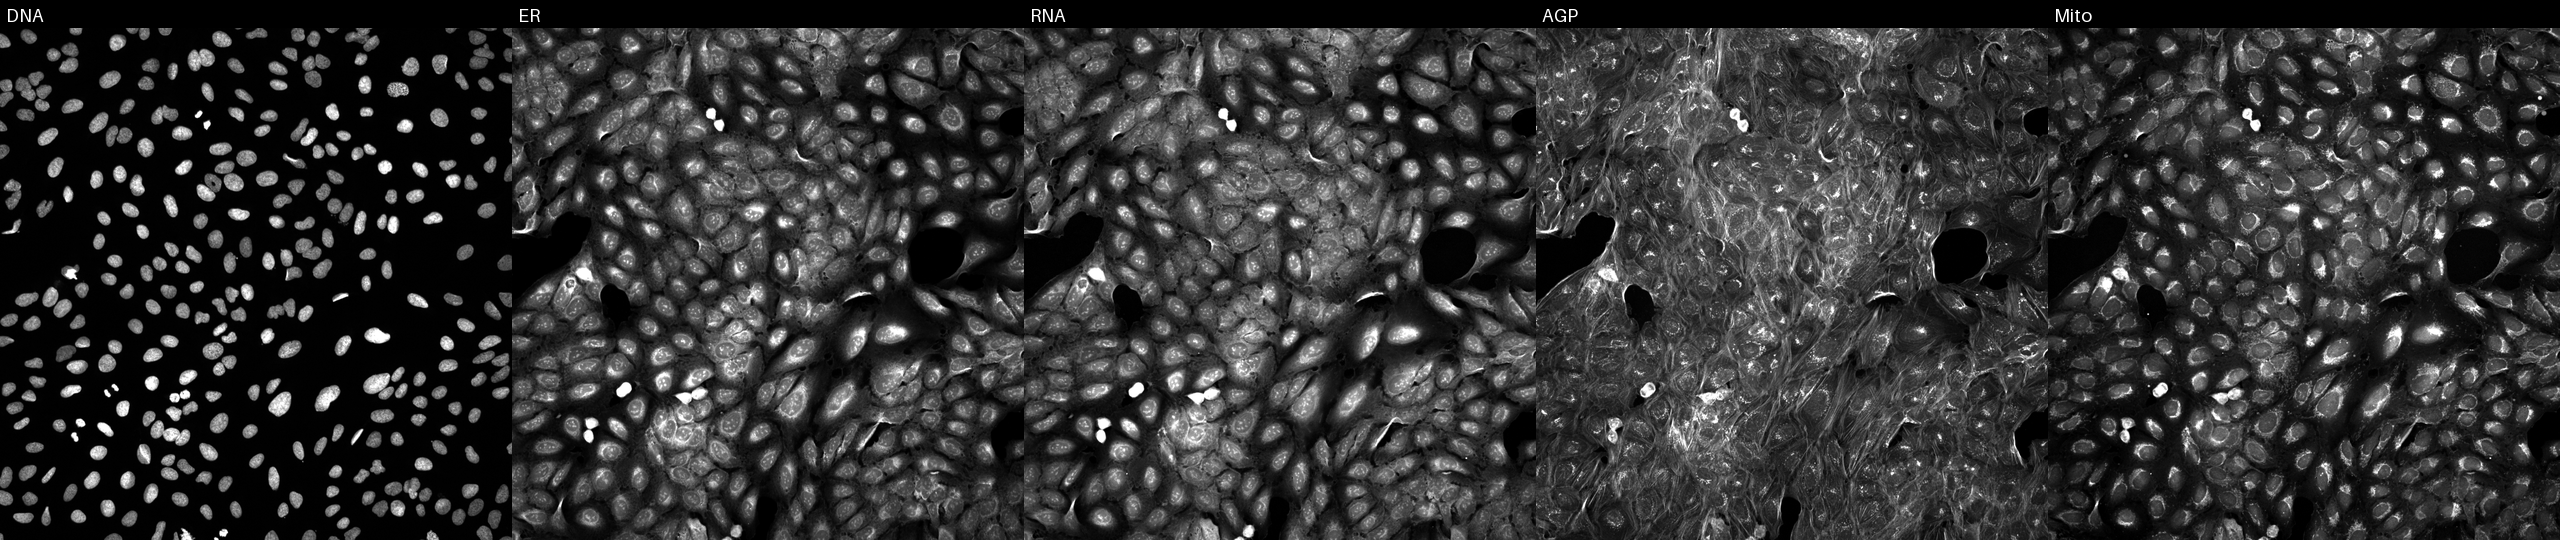
High-content fluorescence microscopy (Cell Painting). Cell line: U2OS. Perturbation: perturbed with a small-molecule compound (InChIKey RYEFFICCPKWYML-UHFFFAOYSA-N). Channels (left→right): DNA (nuclei); ER (endoplasmic reticulum); RNA (nucleoli and cytoplasmic RNA); AGP (actin cytoskeleton, Golgi, and plasma membrane); Mito (mitochondria).